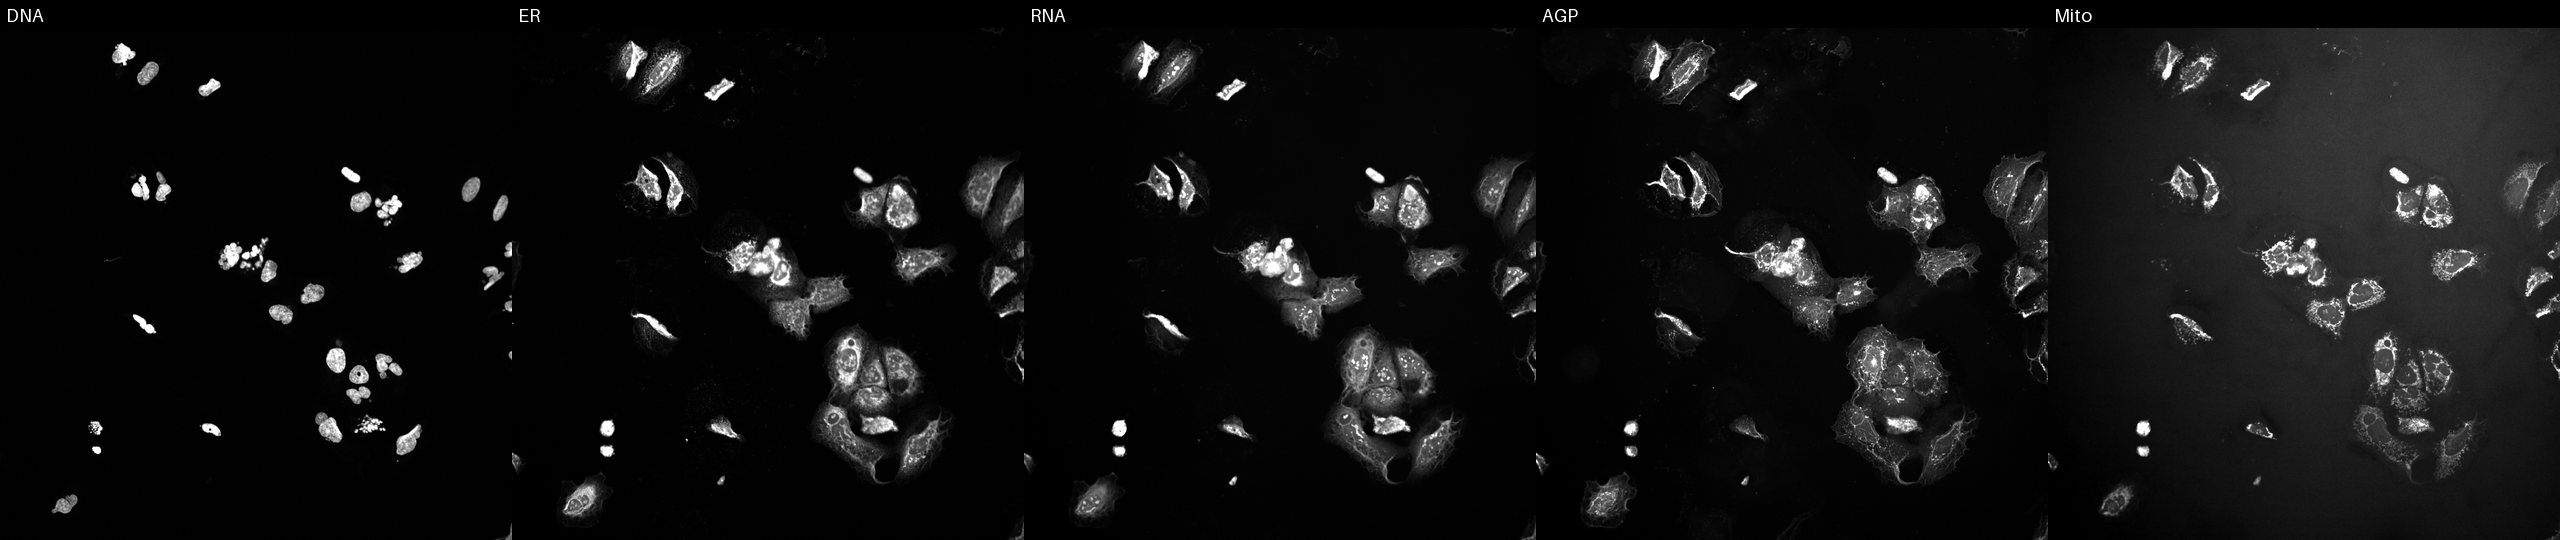
High-content fluorescence microscopy (Cell Painting). Cell line: U2OS. Perturbation: perturbed with a small-molecule compound (InChIKey CMYHZFCJPORPHY-UHFFFAOYSA-N) [SMILES: CSc1nc(=N)cc(Oc2ccc(-c3nc(=Nc4cccc(C(F)(F)F)c4)[nH][nH]3)cc2)[nH]1] (JUMP id JCP2022_012198). Channels (left→right): Hoechst 33342, concanavalin A, SYTO 14, phalloidin and WGA, MitoTracker.